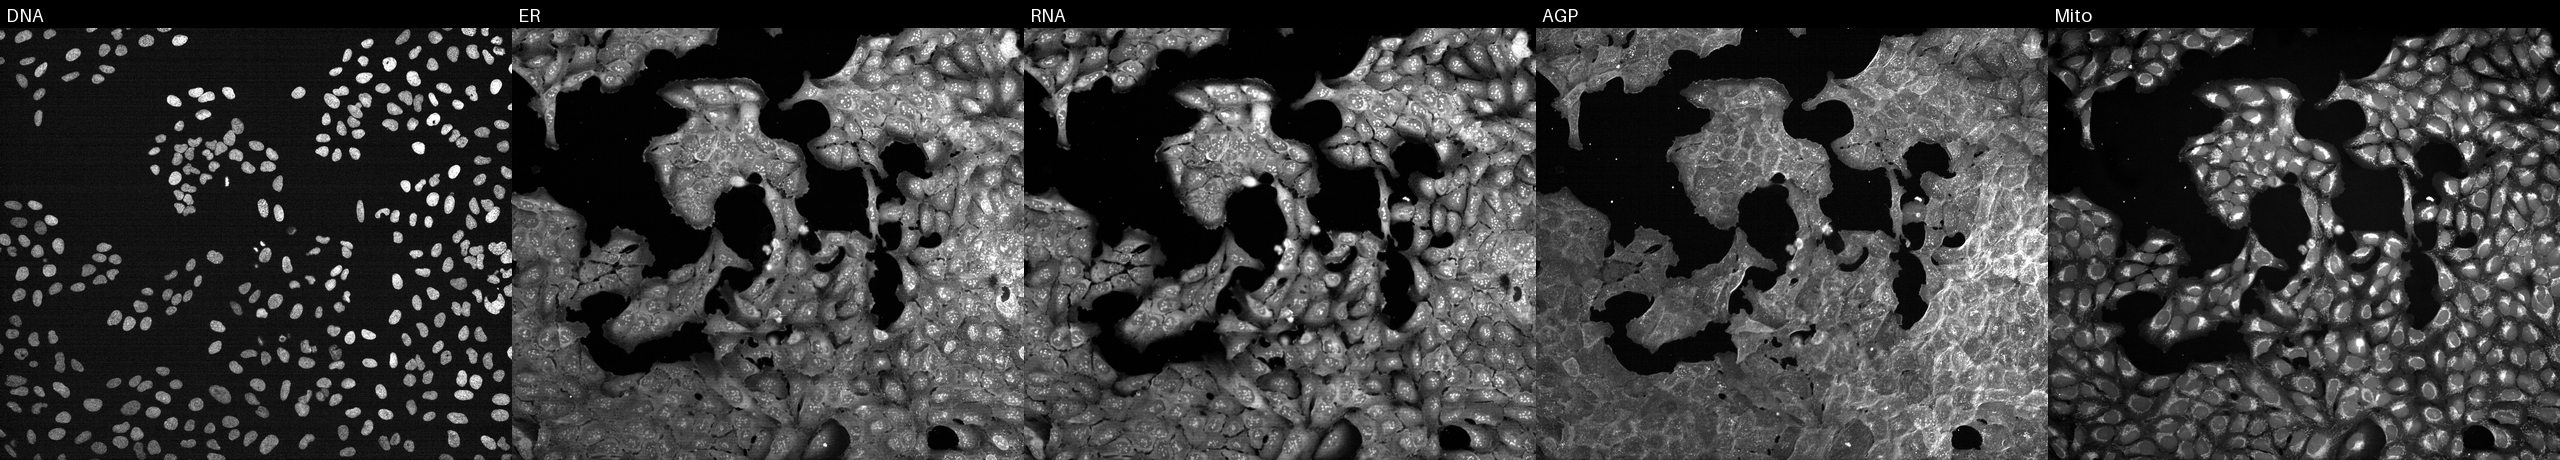
Panels show, left to right, DNA, ER, RNA, AGP, and Mito. U2OS osteosarcoma cells exposed to DMSO alone as a negative control (JUMP id JCP2022_033924). Cell Painting assay, JUMP-CP dataset.